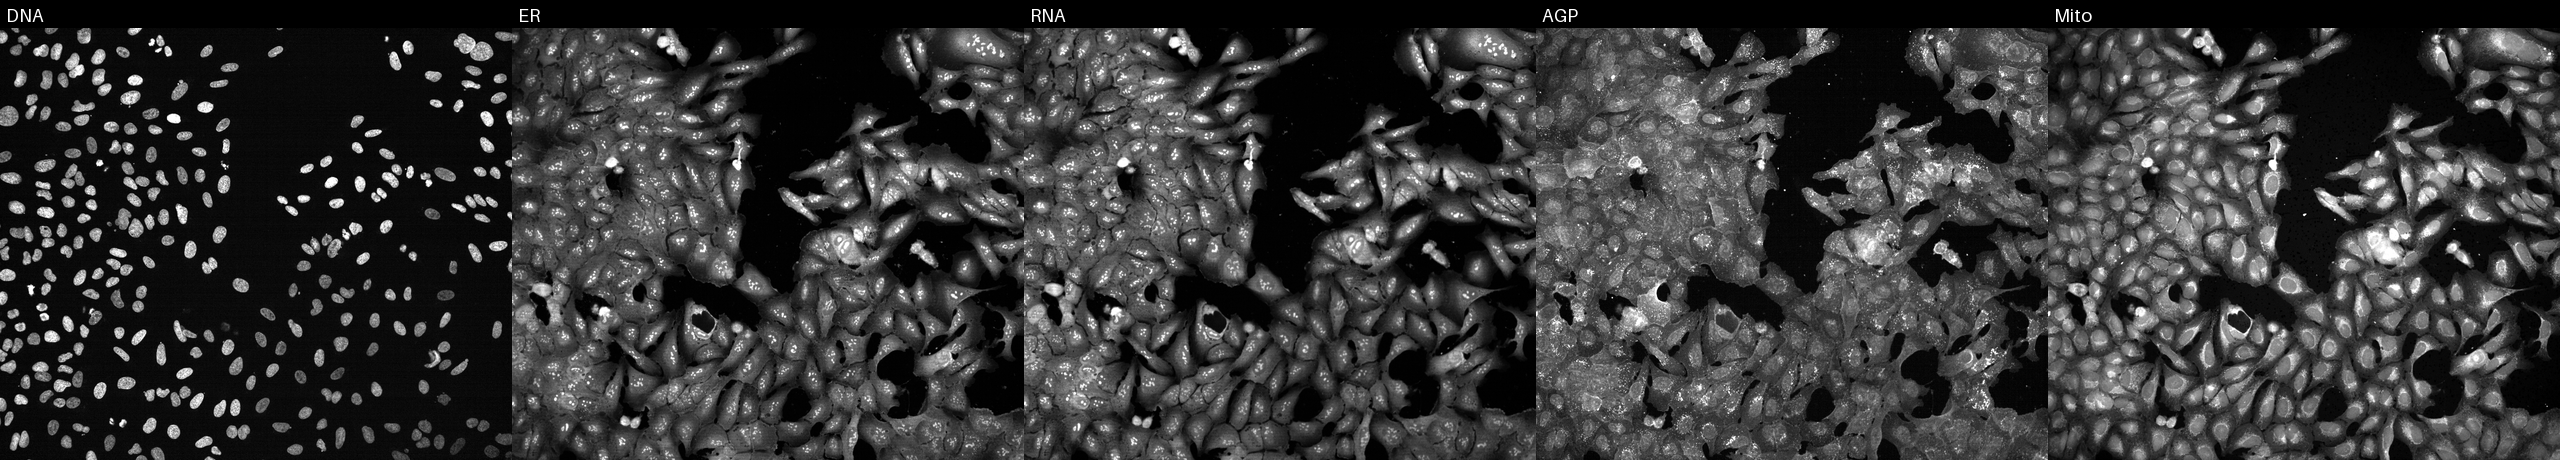
Channels (left→right): DNA, ER, RNA, AGP, and Mito. U2OS osteosarcoma cells with SOAT2 knocked out by CRISPR (JUMP id JCP2022_806673). Cell Painting assay, JUMP-CP dataset. Source 13, plate CP-CC9-R1-02, well G12.